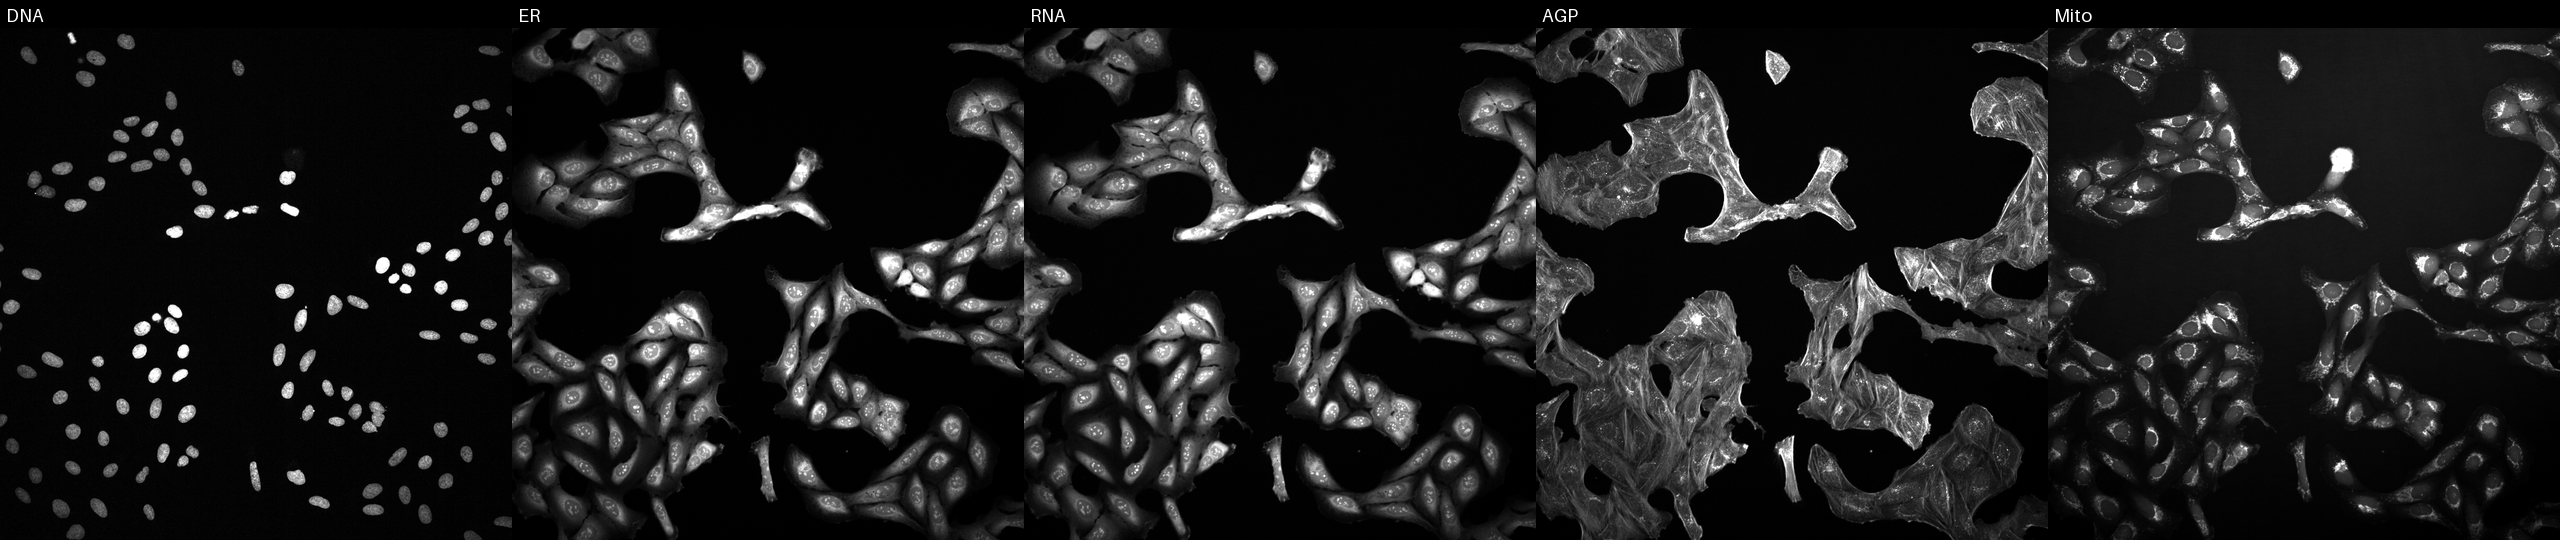
Five-channel Cell Painting image of U2OS cells perturbed with a small-molecule compound. Panels show, left to right, Hoechst 33342, concanavalin A, SYTO 14, phalloidin and WGA, MitoTracker.